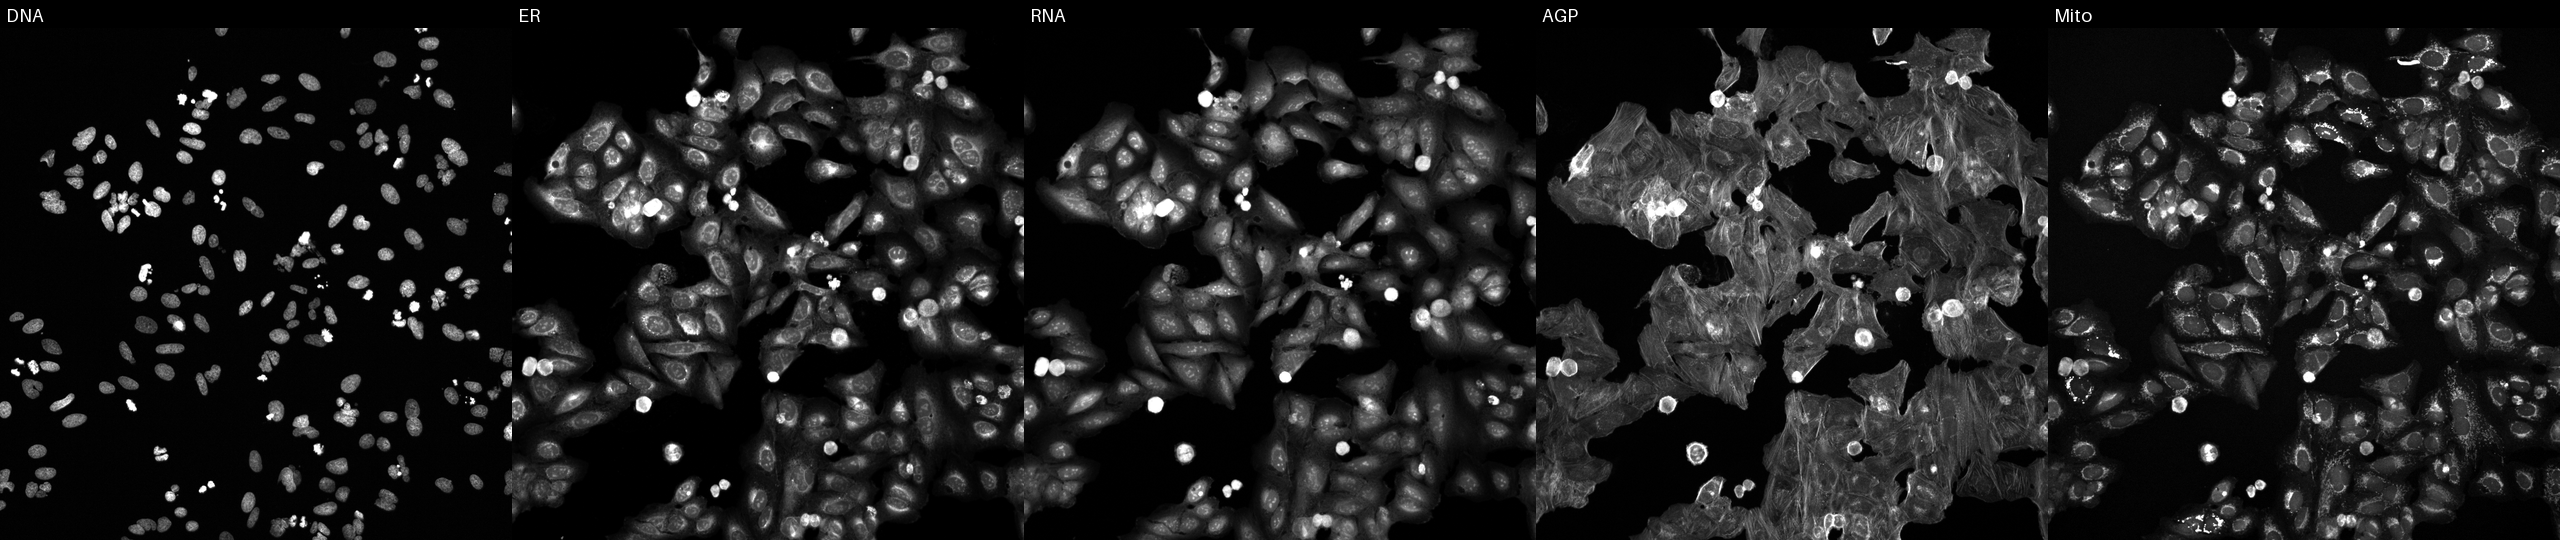
Channels (left→right): Hoechst 33342, concanavalin A, SYTO 14, phalloidin and WGA, MitoTracker. U2OS osteosarcoma cells perturbed with a small-molecule compound (InChIKey STBDOYDOJJYULH-UHFFFAOYSA-N). Cell Painting assay, JUMP-CP dataset. Source 6, plate 110000293082, well G21.